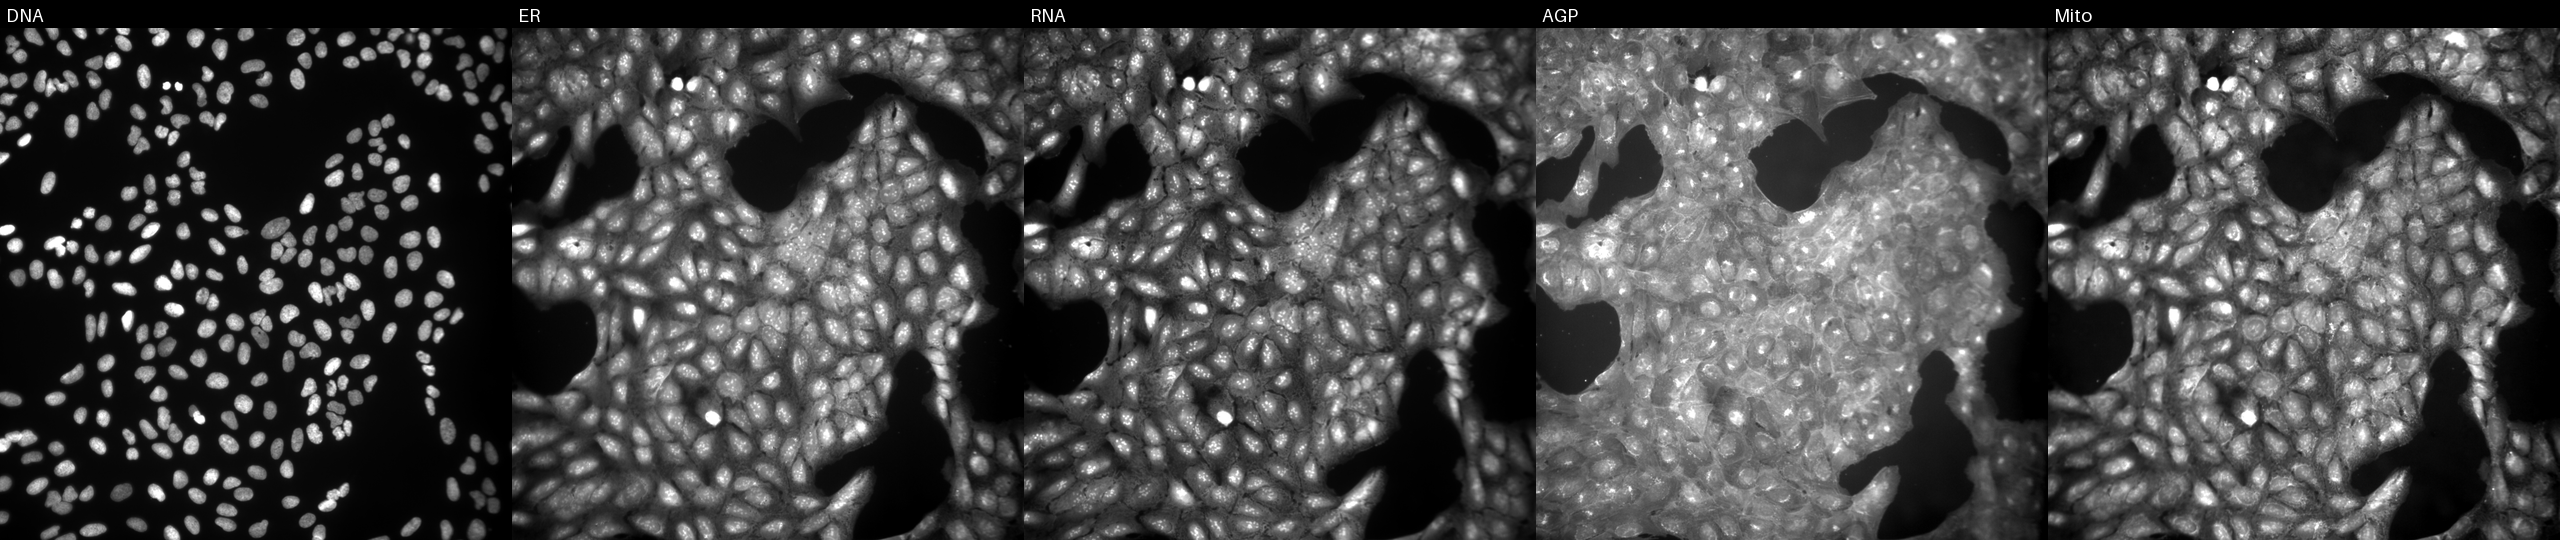
Five-channel Cell Painting image of U2OS cells treated with a small-molecule compound (InChIKey CCNQNWCKKPNWHX-UHFFFAOYSA-N) (JUMP id JCP2022_010241). The five panels, left to right, show Hoechst 33342, concanavalin A, SYTO 14, phalloidin and WGA, MitoTracker.